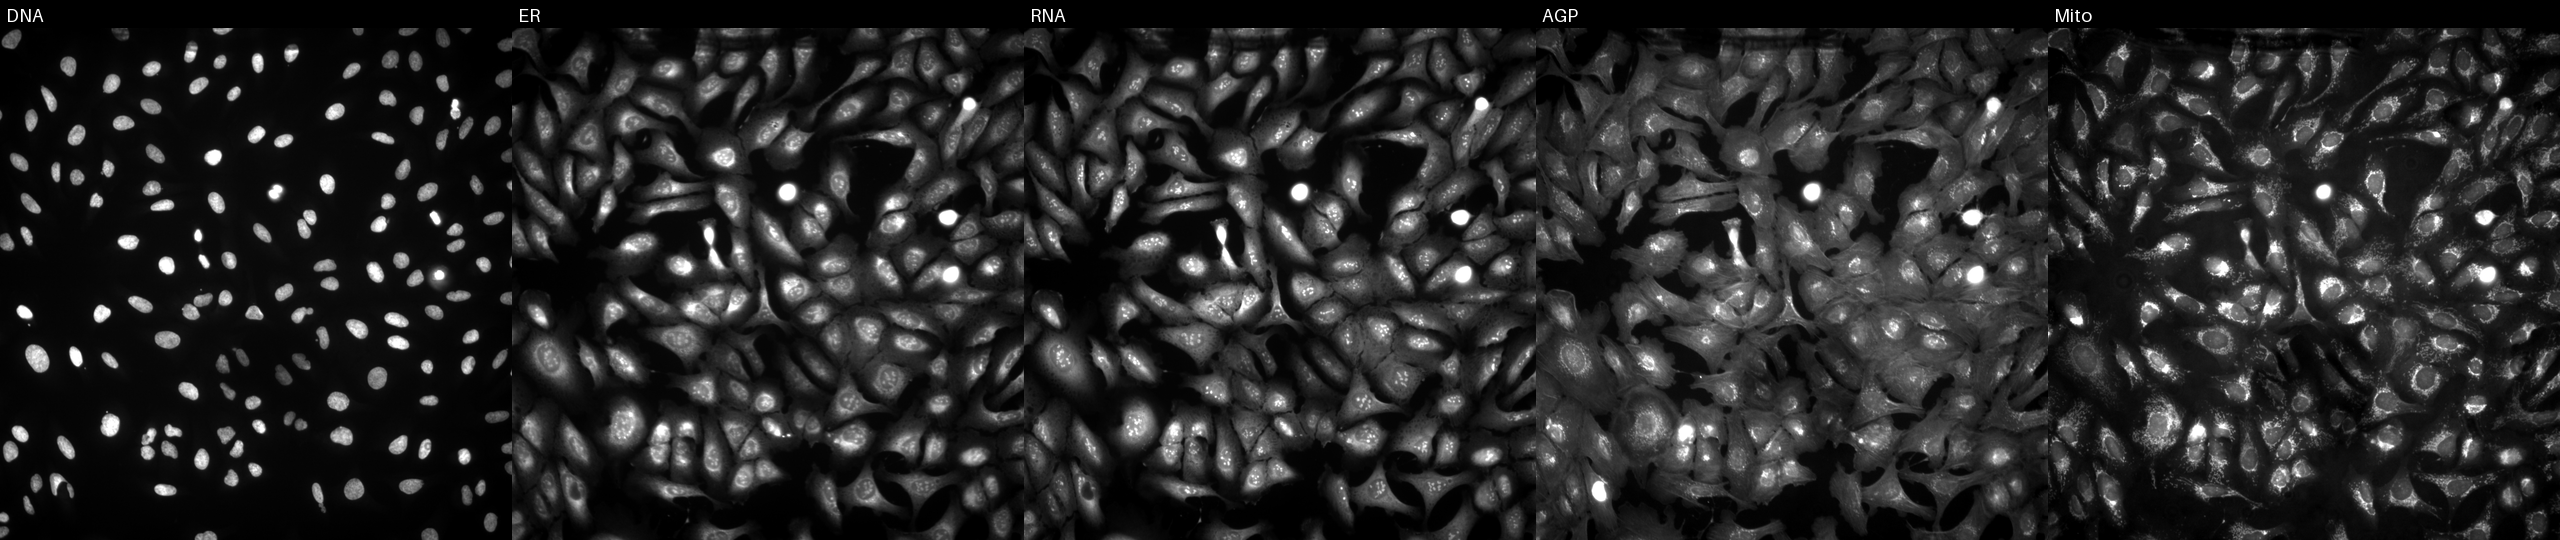
High-content fluorescence microscopy (Cell Painting). Cell line: U2OS. Perturbation: transduced with an ORF construct for TMEM107. From left to right: Hoechst 33342, concanavalin A, SYTO 14, phalloidin and WGA, MitoTracker.